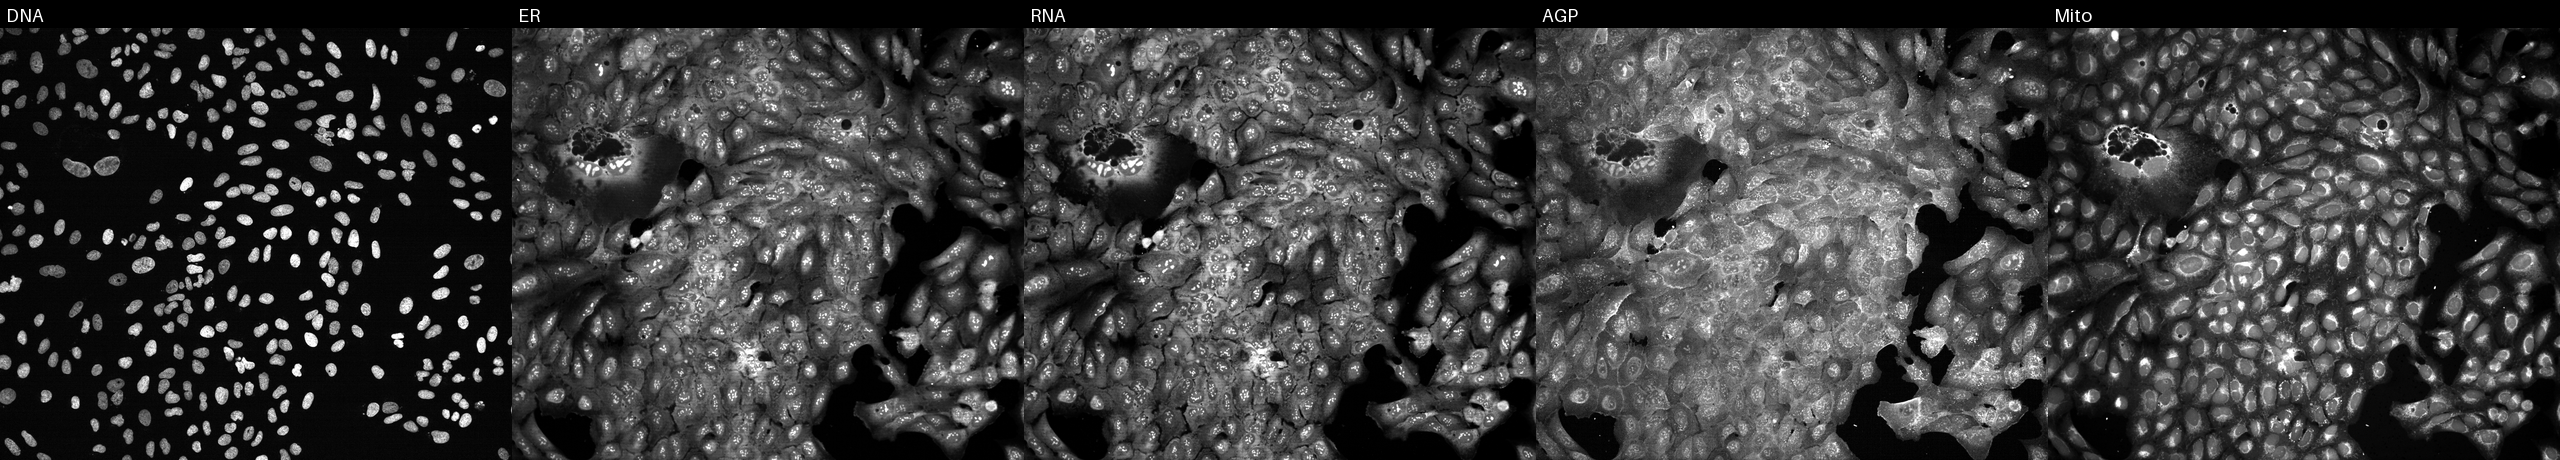
From left to right: DNA (nuclei); ER (endoplasmic reticulum); RNA (nucleoli and cytoplasmic RNA); AGP (actin cytoskeleton, Golgi, and plasma membrane); Mito (mitochondria). U2OS osteosarcoma cells with HLA-DMA knocked out by CRISPR (JUMP id JCP2022_803123). Cell Painting assay, JUMP-CP dataset.